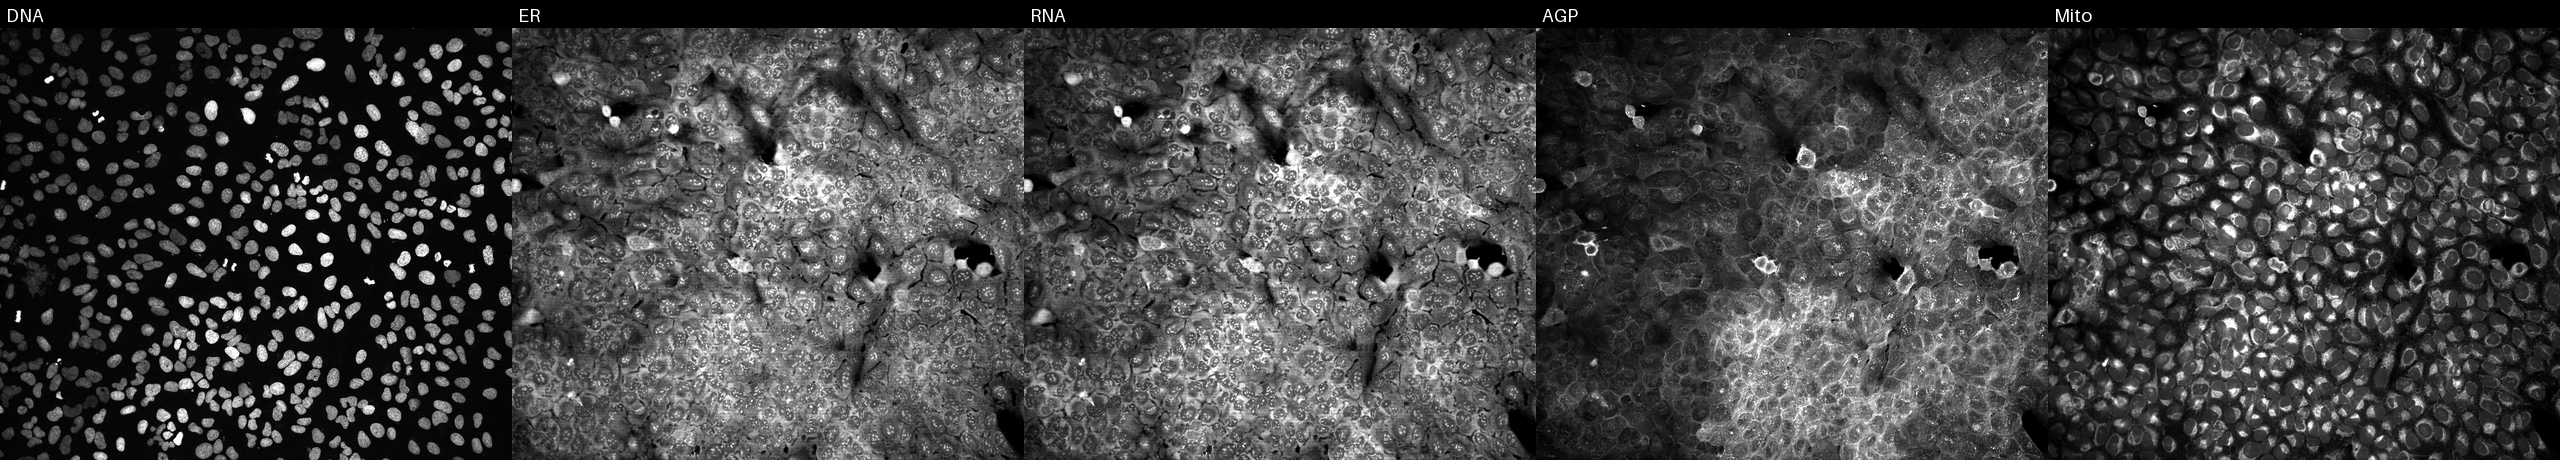
Five-channel Cell Painting image of U2OS cells with PPARA knocked out by CRISPR (JUMP id JCP2022_805394). From left to right: DNA (nuclei); ER (endoplasmic reticulum); RNA (nucleoli and cytoplasmic RNA); AGP (actin cytoskeleton, Golgi, and plasma membrane); Mito (mitochondria). Source 13, plate CP-CC9-R6-19, well H22.